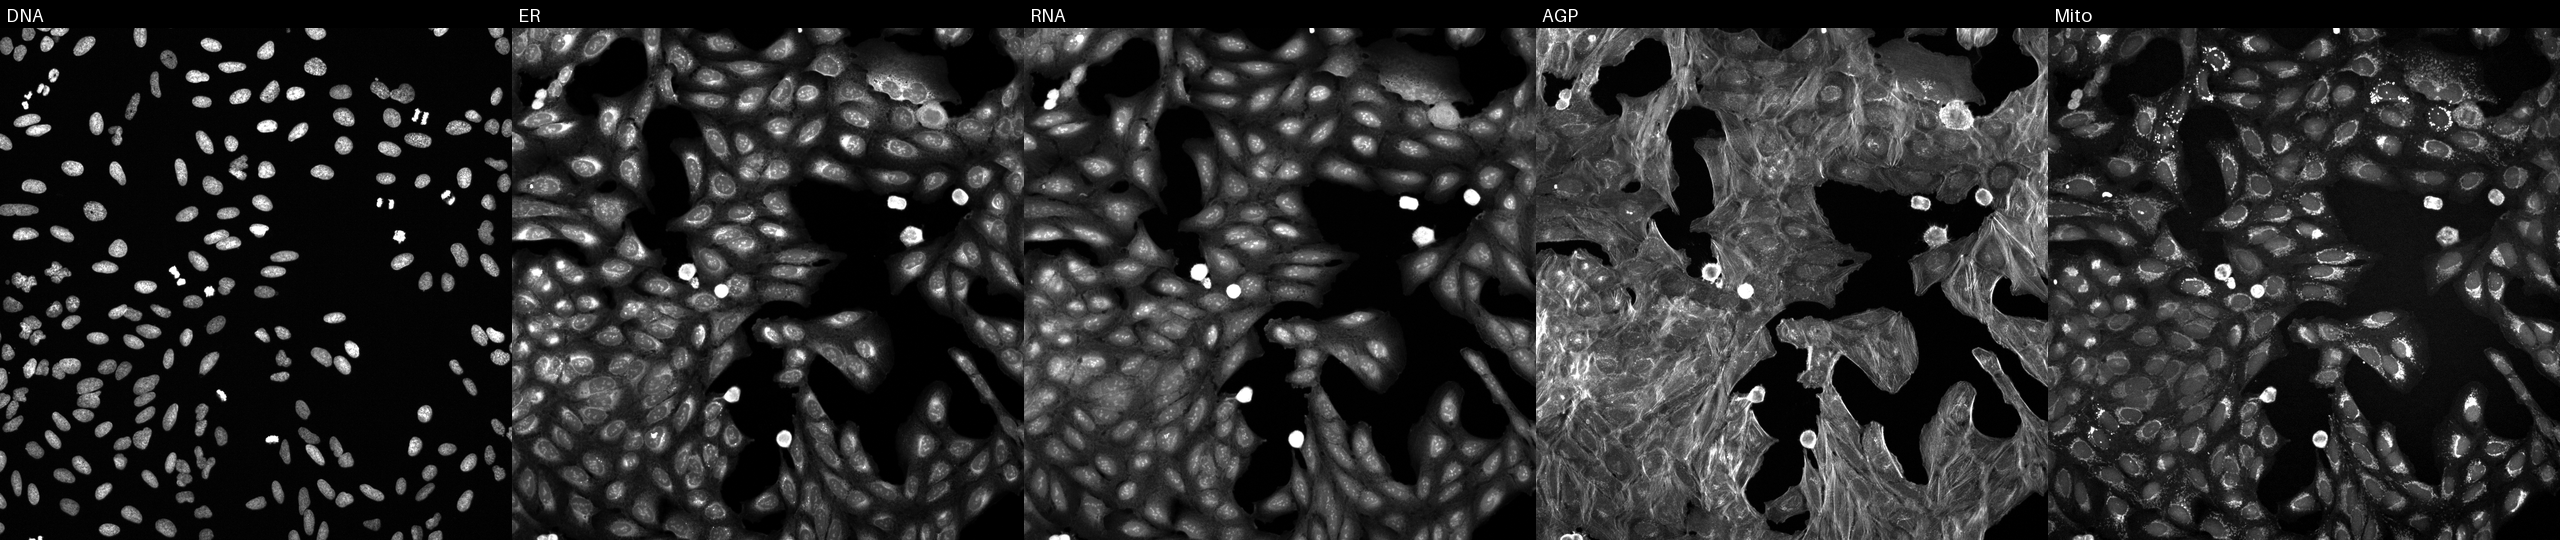
Channels (left→right): Hoechst 33342, concanavalin A, SYTO 14, phalloidin and WGA, MitoTracker. U2OS osteosarcoma cells exposed to a small-molecule compound (InChIKey ZQPXNYLXYNRFNP-UHFFFAOYSA-N). Cell Painting assay, JUMP-CP dataset. Source 6, plate 110000293093, well C14.